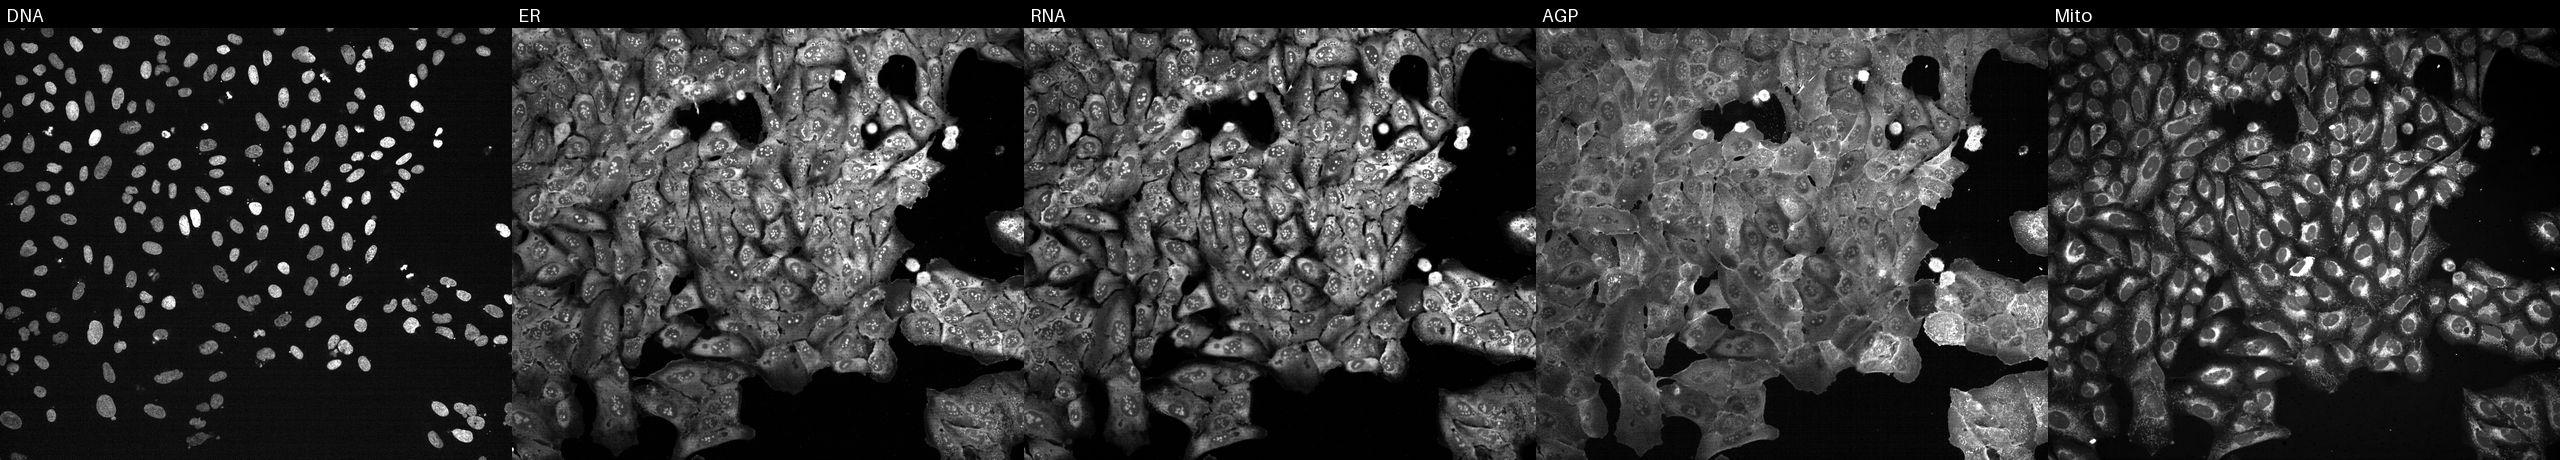
U2OS cells, Cell Painting assay, with COX7A2L knocked out by CRISPR. From left to right: DNA, ER, RNA, AGP, and Mito. Each panel is percentile-stretched 16-bit fluorescence. Source 13, plate CP-CC9-R2-02, well A15.